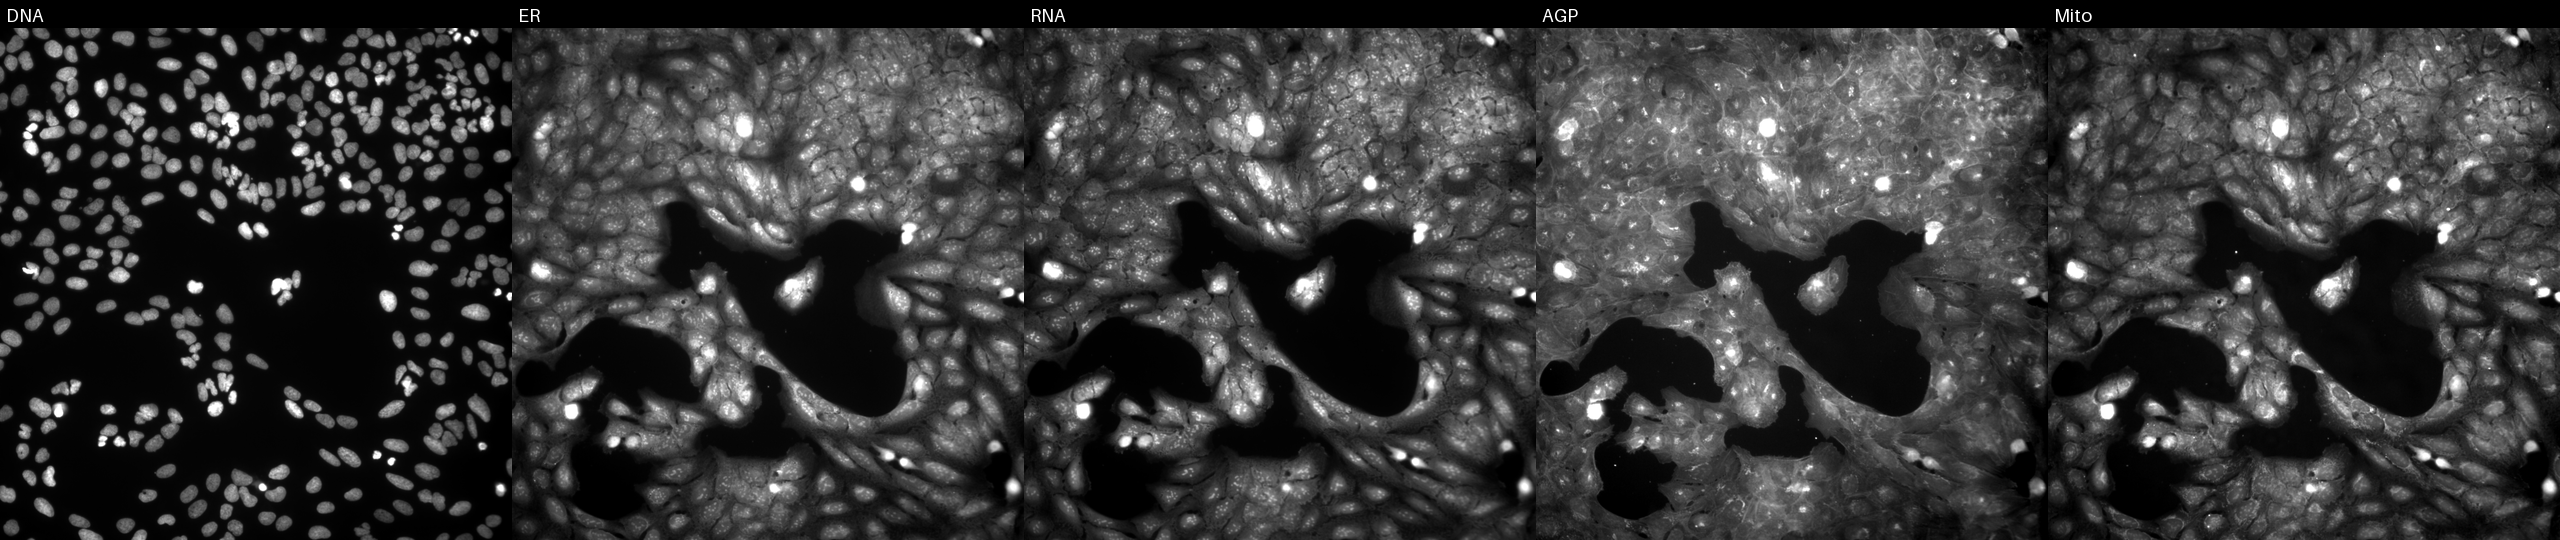
High-content fluorescence microscopy (Cell Painting). Cell line: U2OS. Perturbation: perturbed with a small-molecule compound (InChIKey HBERTCHGBHHVDT-UHFFFAOYSA-N). The five panels, left to right, show DNA, ER, RNA, AGP, and Mito. Source 9, plate GR00003381, well O36.